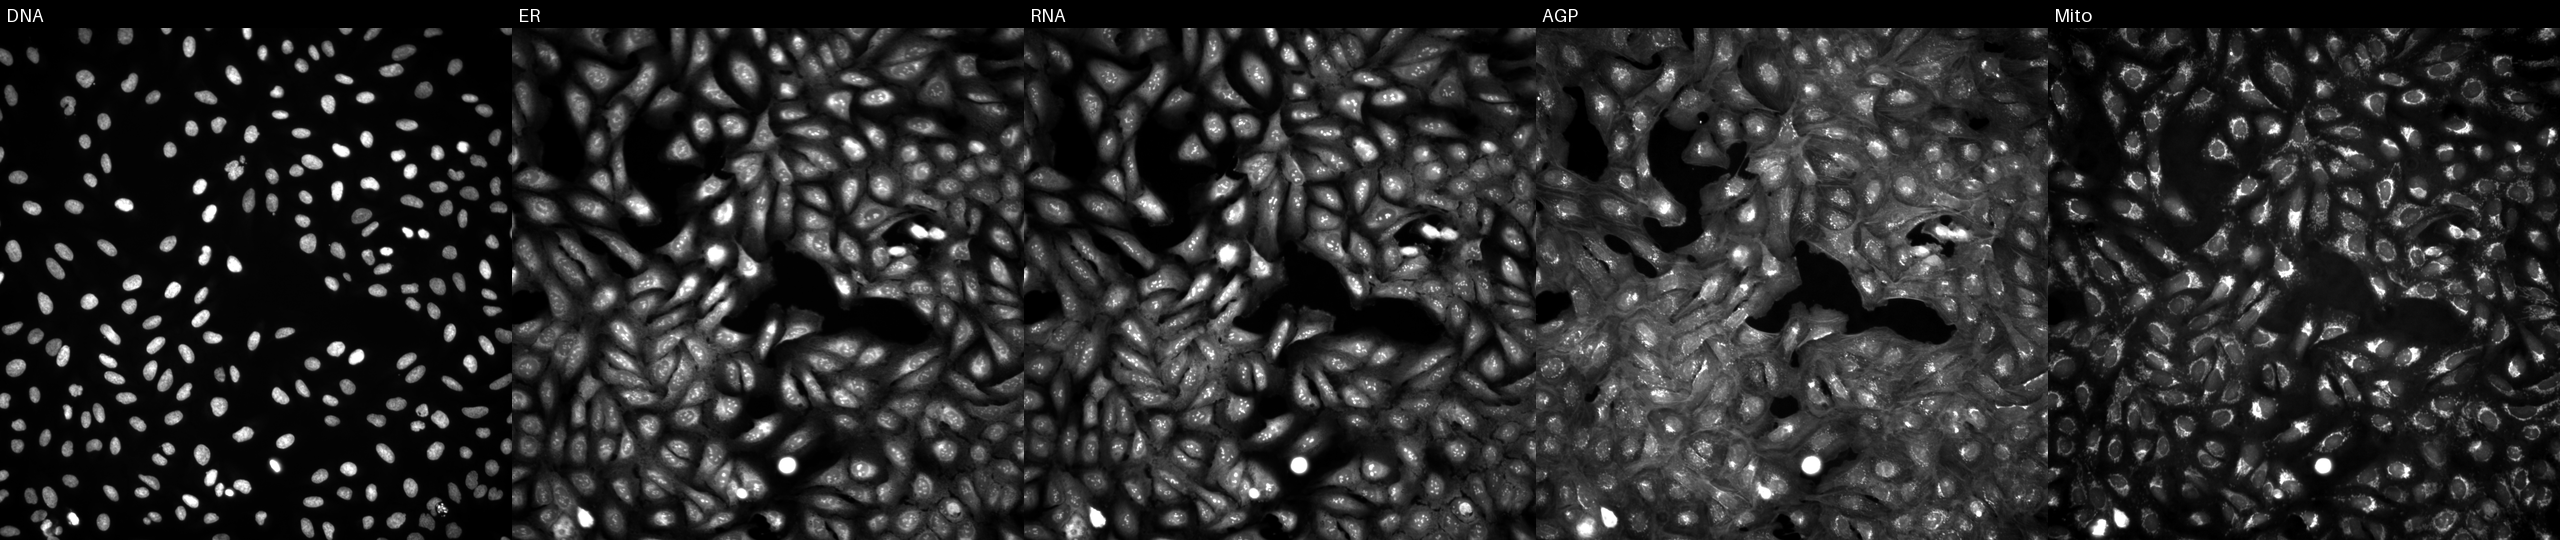
JUMP Cell Painting — ORF plate. U2OS cells in an empty control well (no perturbation). From left to right: Hoechst 33342, concanavalin A, SYTO 14, phalloidin and WGA, MitoTracker. Source 4, plate BR00124793, well G11.